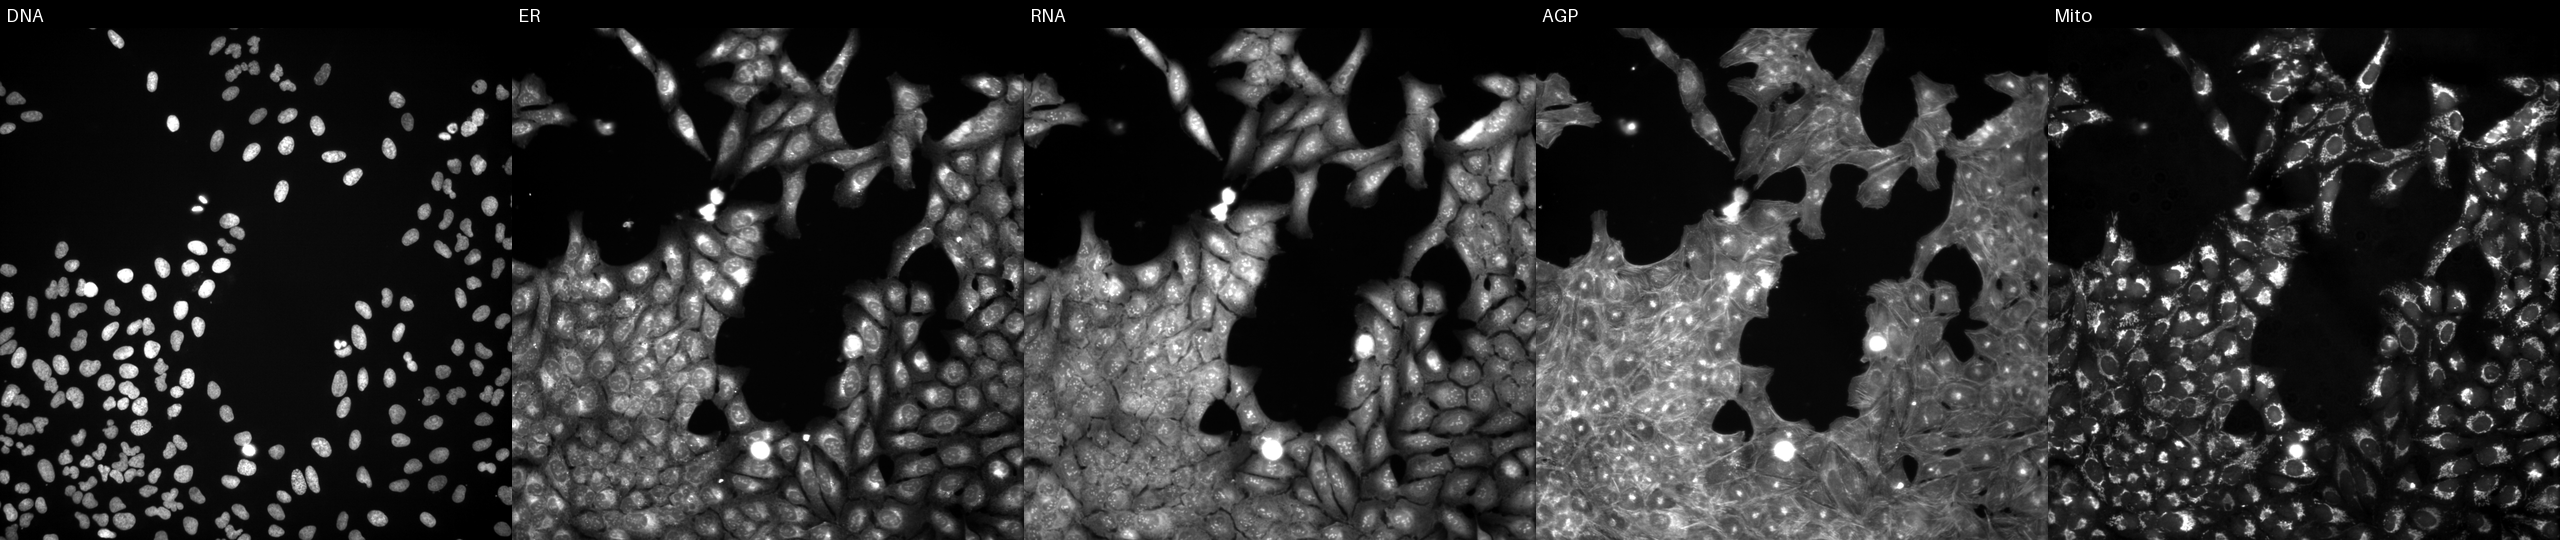
This image strip shows the five Cell Painting channels for a single field of U2OS cells treated with a small-molecule compound (InChIKey JBIMVDZLSHOPLA-UHFFFAOYSA-N). From left to right: DNA (nuclei); ER (endoplasmic reticulum); RNA (nucleoli and cytoplasmic RNA); AGP (actin cytoskeleton, Golgi, and plasma membrane); Mito (mitochondria). Source 3, plate JCPQC053, well I22.